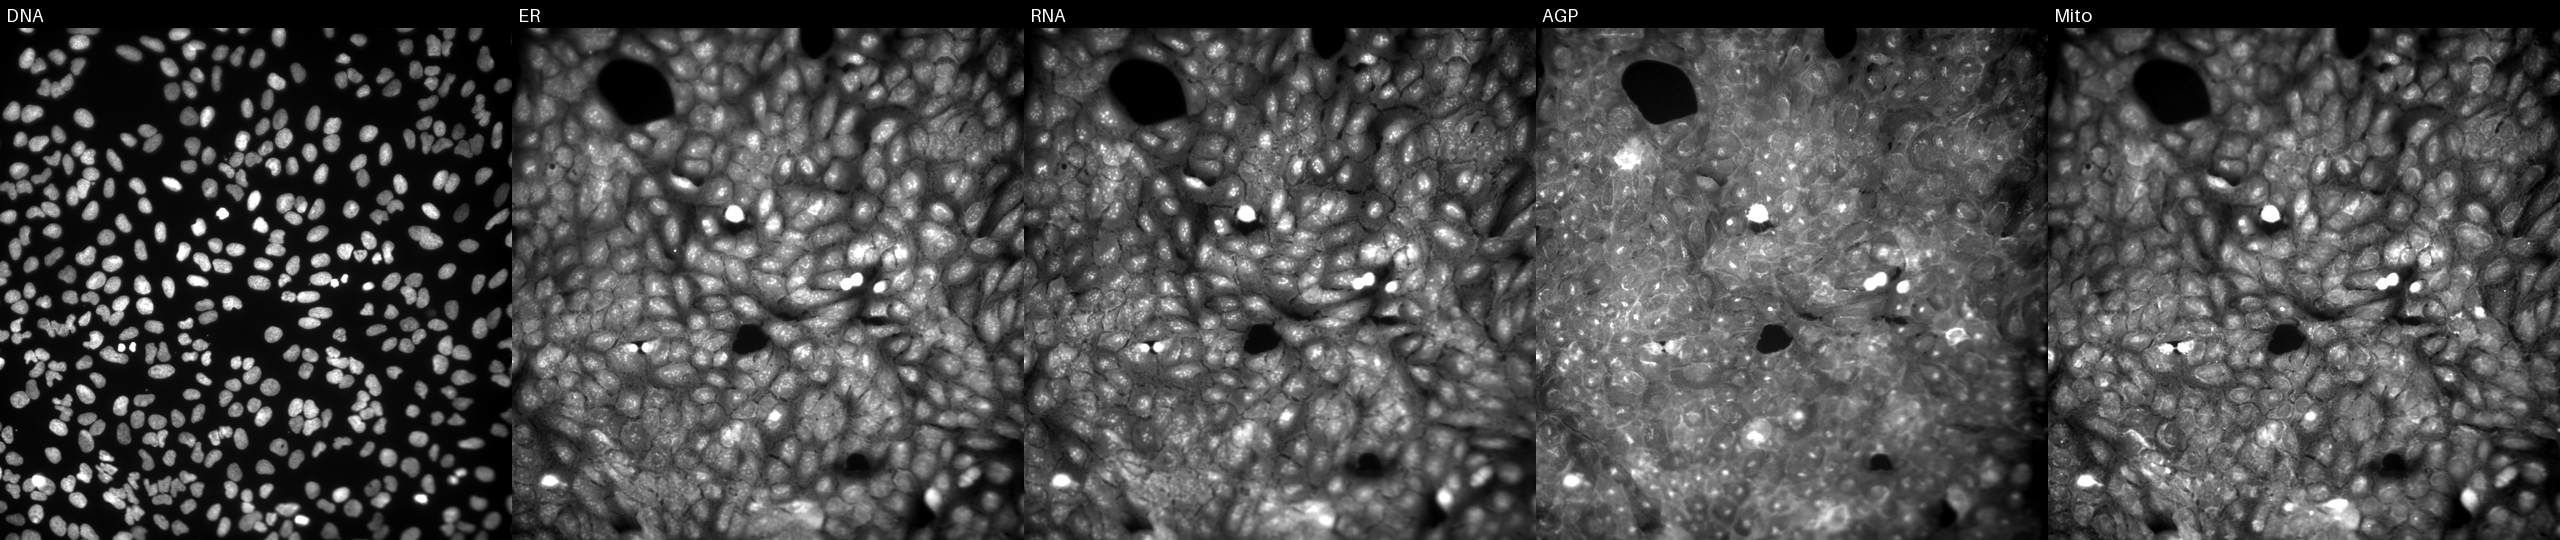
JUMP Cell Painting — COMPOUND plate. U2OS cells perturbed with a small-molecule compound (InChIKey OIXUIDYDBXXZDF-UHFFFAOYSA-N) (JUMP id JCP2022_064088). Panels show, left to right, Hoechst 33342, concanavalin A, SYTO 14, phalloidin and WGA, MitoTracker.